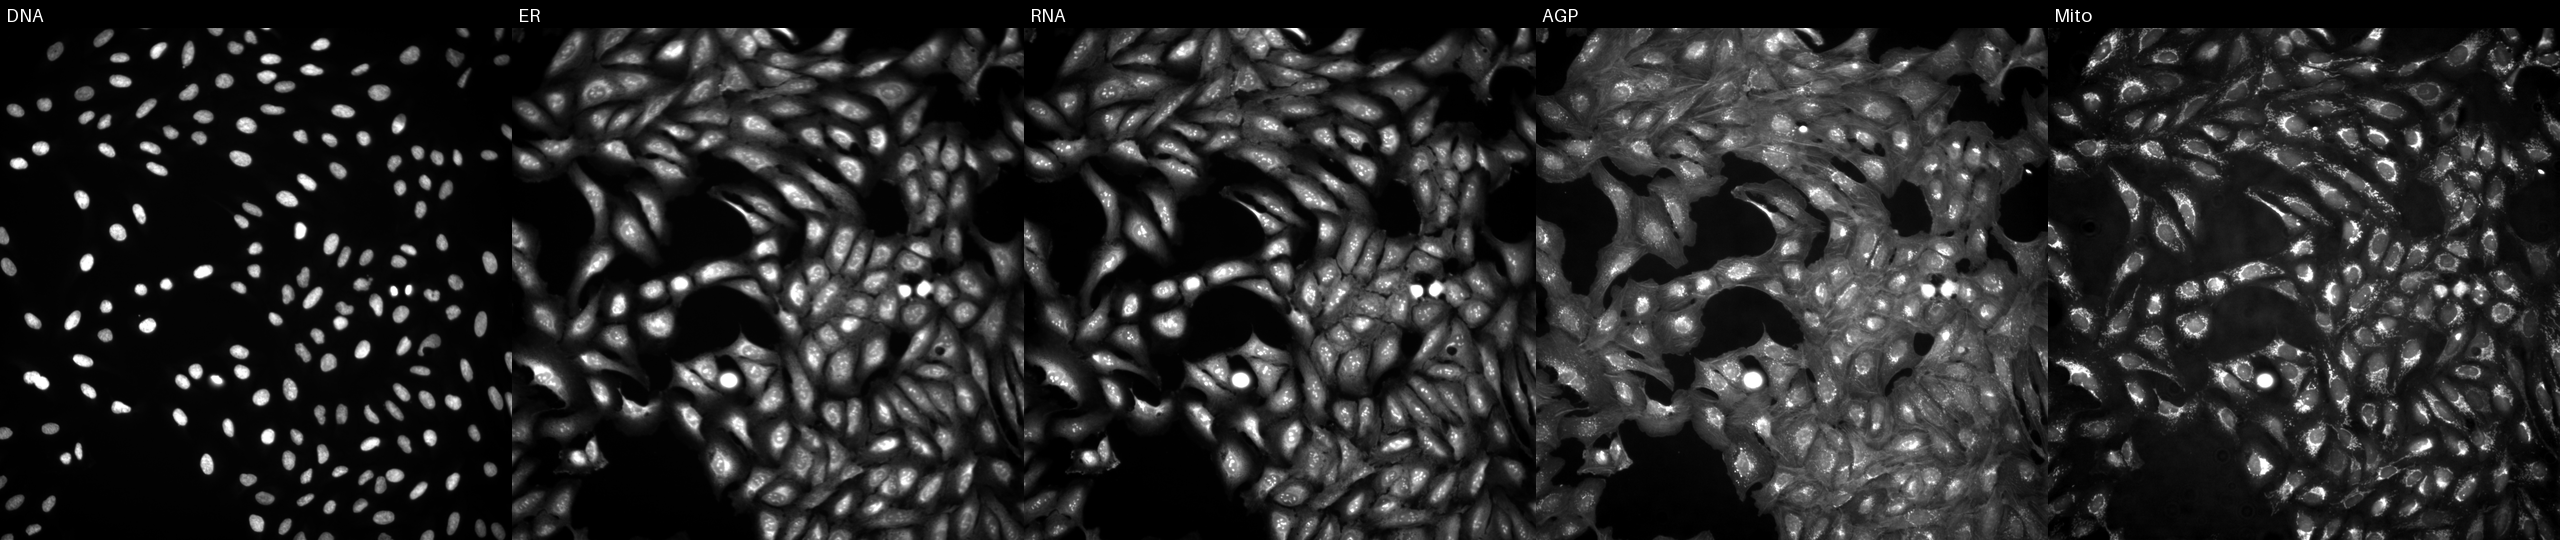
This image strip shows the five Cell Painting channels for a single field of U2OS cells in an empty control well (no perturbation) (JUMP id JCP2022_999999). The five panels, left to right, show DNA (nuclei); ER (endoplasmic reticulum); RNA (nucleoli and cytoplasmic RNA); AGP (actin cytoskeleton, Golgi, and plasma membrane); Mito (mitochondria).